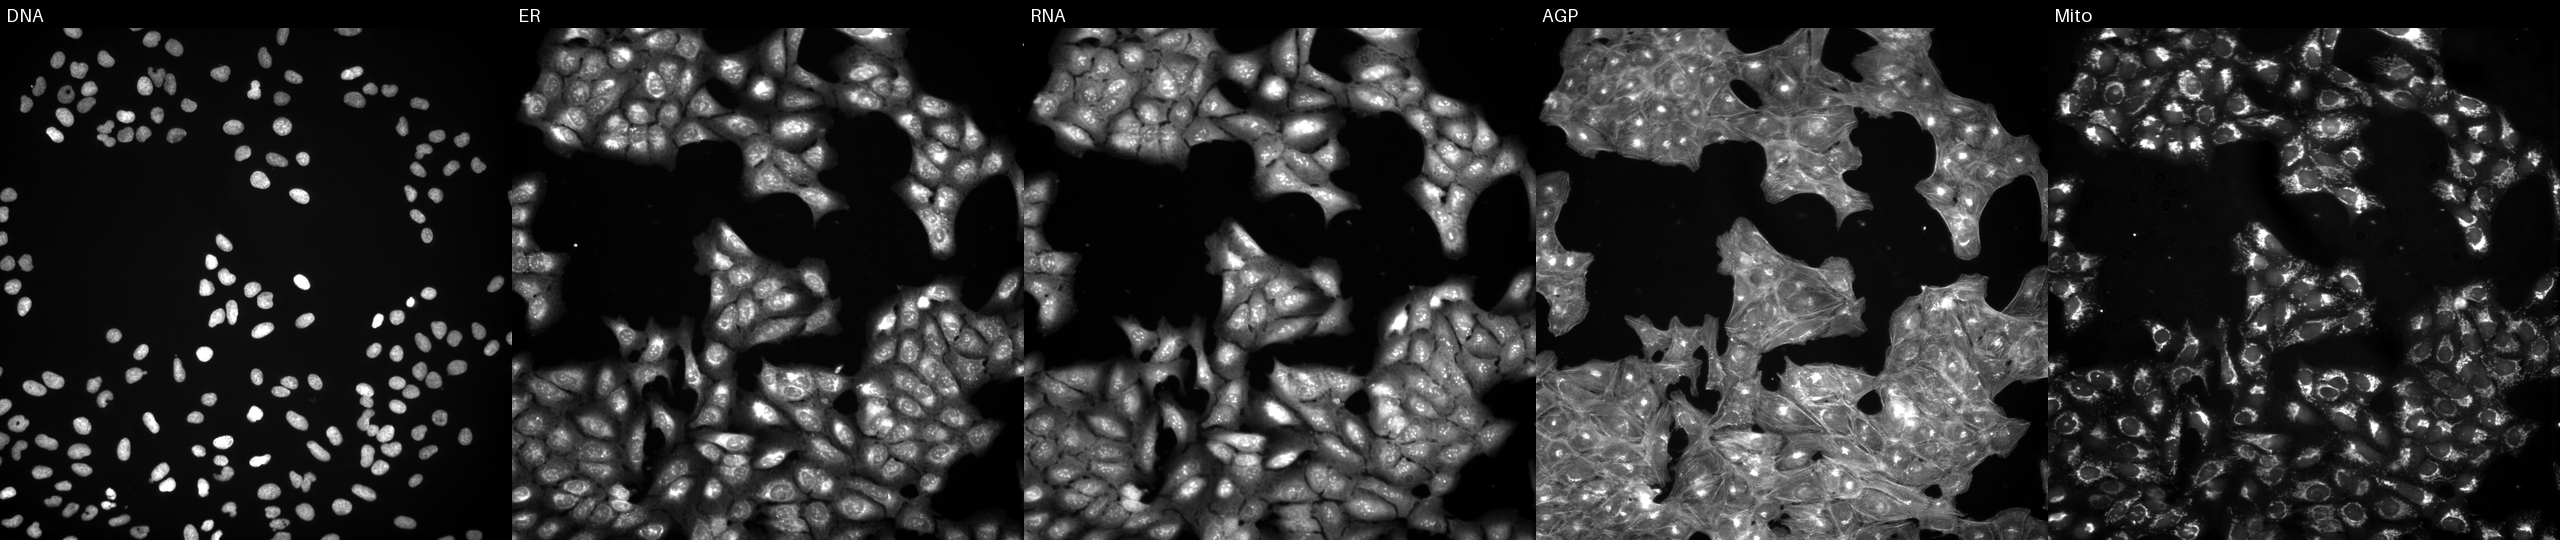
JUMP Cell Painting — TARGET2 plate. U2OS cells treated with a small-molecule compound [SMILES: Cc1c(-c2ccnn2C)cc(C(=O)NCc2ccc(S(C)(=O)=O)cn2)c(=O)n1-c1cccc(C(F)(F)F)c1] (JUMP id JCP2022_074697). Panels show, left to right, Hoechst 33342, concanavalin A, SYTO 14, phalloidin and WGA, MitoTracker.